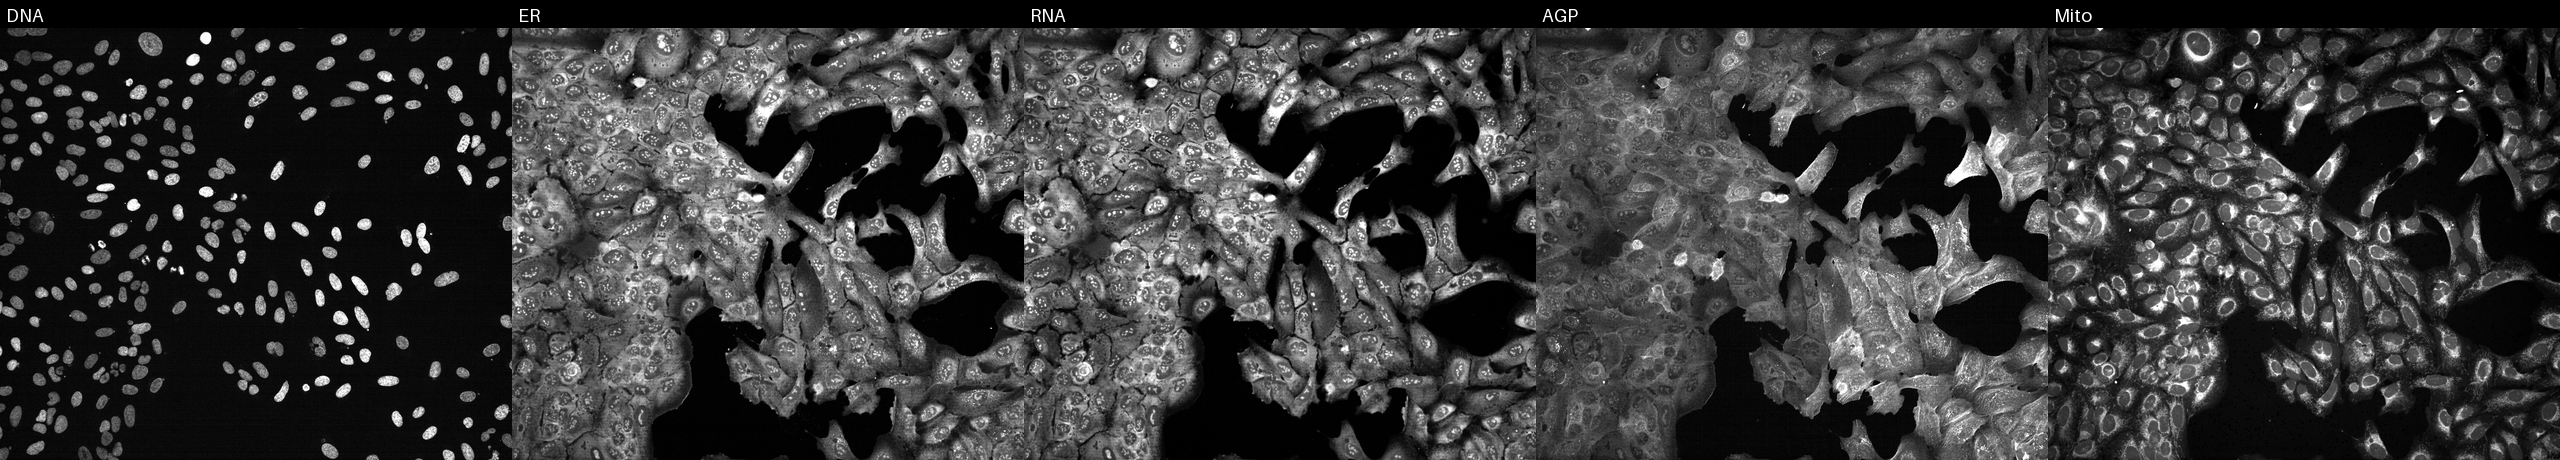
This image strip shows the five Cell Painting channels for a single field of U2OS cells CRISPR-edited to disrupt TAC3. Panels show, left to right, DNA (nuclei); ER (endoplasmic reticulum); RNA (nucleoli and cytoplasmic RNA); AGP (actin cytoskeleton, Golgi, and plasma membrane); Mito (mitochondria). Source 13, plate CP-CC9-R2-01, well P16.